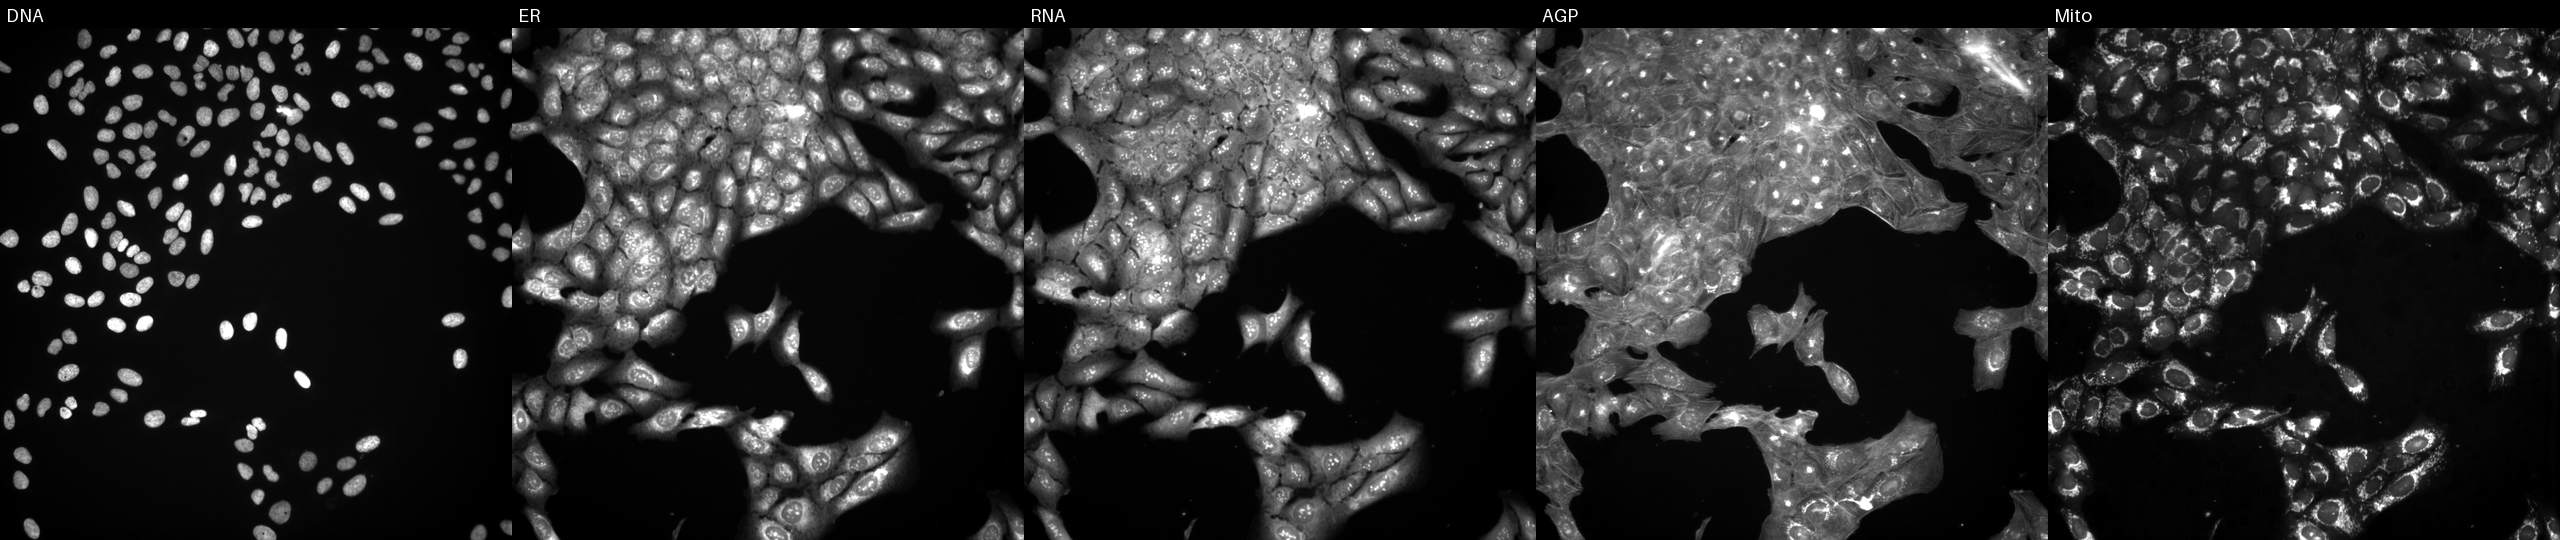
JUMP Cell Painting — COMPOUND plate. U2OS cells exposed to a small-molecule compound (InChIKey GYXUGIHFRFKEMD-UHFFFAOYSA-N) [SMILES: O=C(O)Cn1nc(-c2ccccc2)c2ccccc2c1=O] (JUMP id JCP2022_028639). The five panels, left to right, show DNA, ER, RNA, AGP, and Mito.